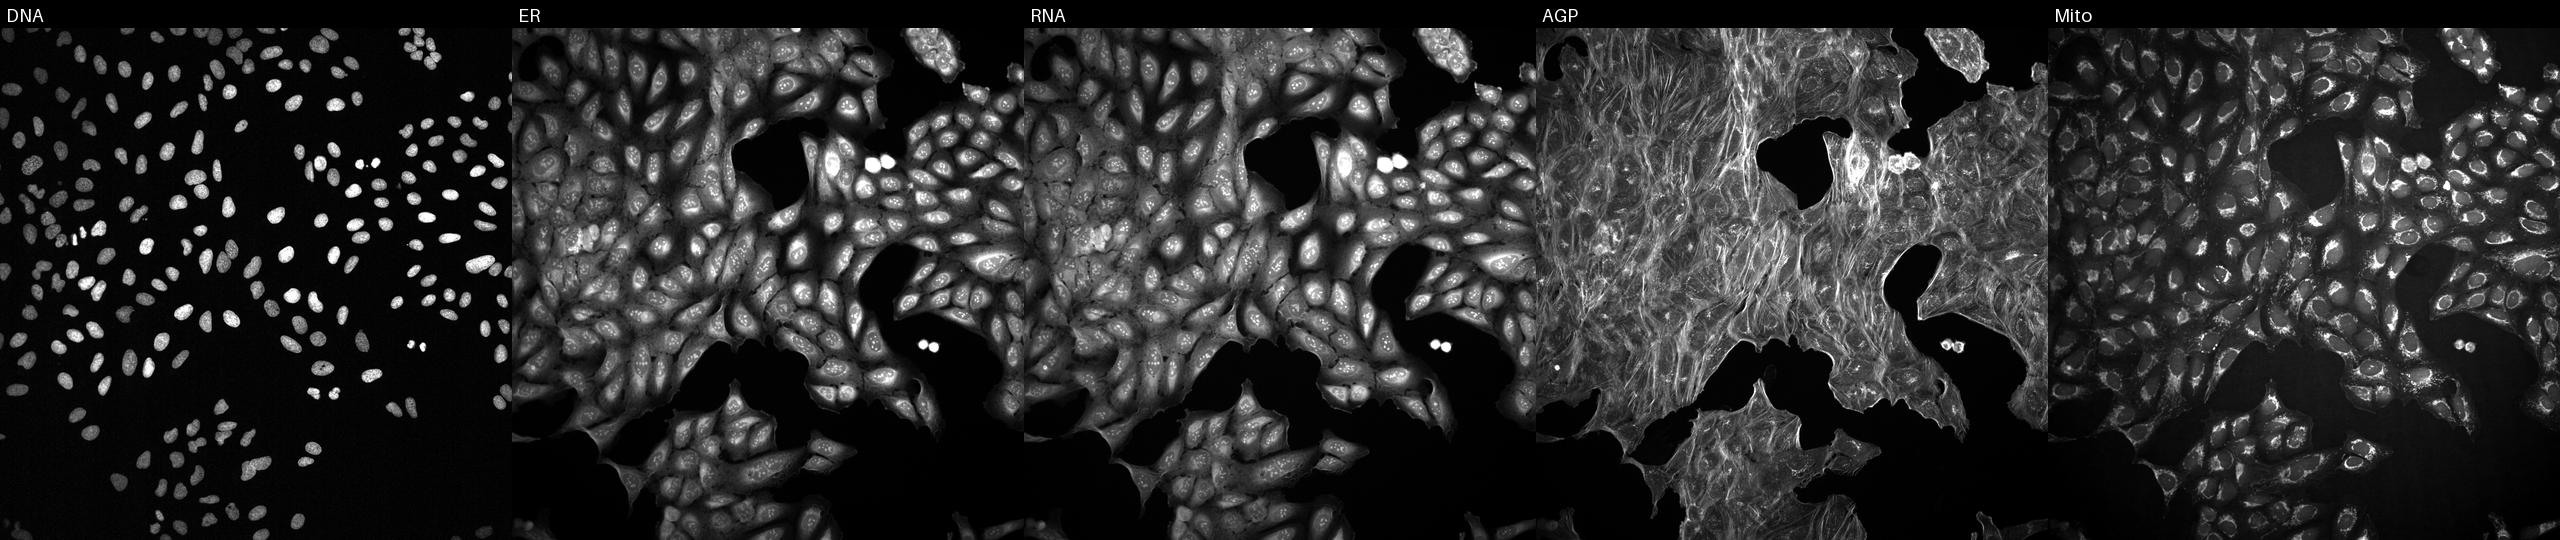
This image strip shows the five Cell Painting channels for a single field of U2OS cells treated with DMSO vehicle only (negative control) (JUMP id JCP2022_033924). Channels (left→right): Hoechst 33342, concanavalin A, SYTO 14, phalloidin and WGA, MitoTracker.